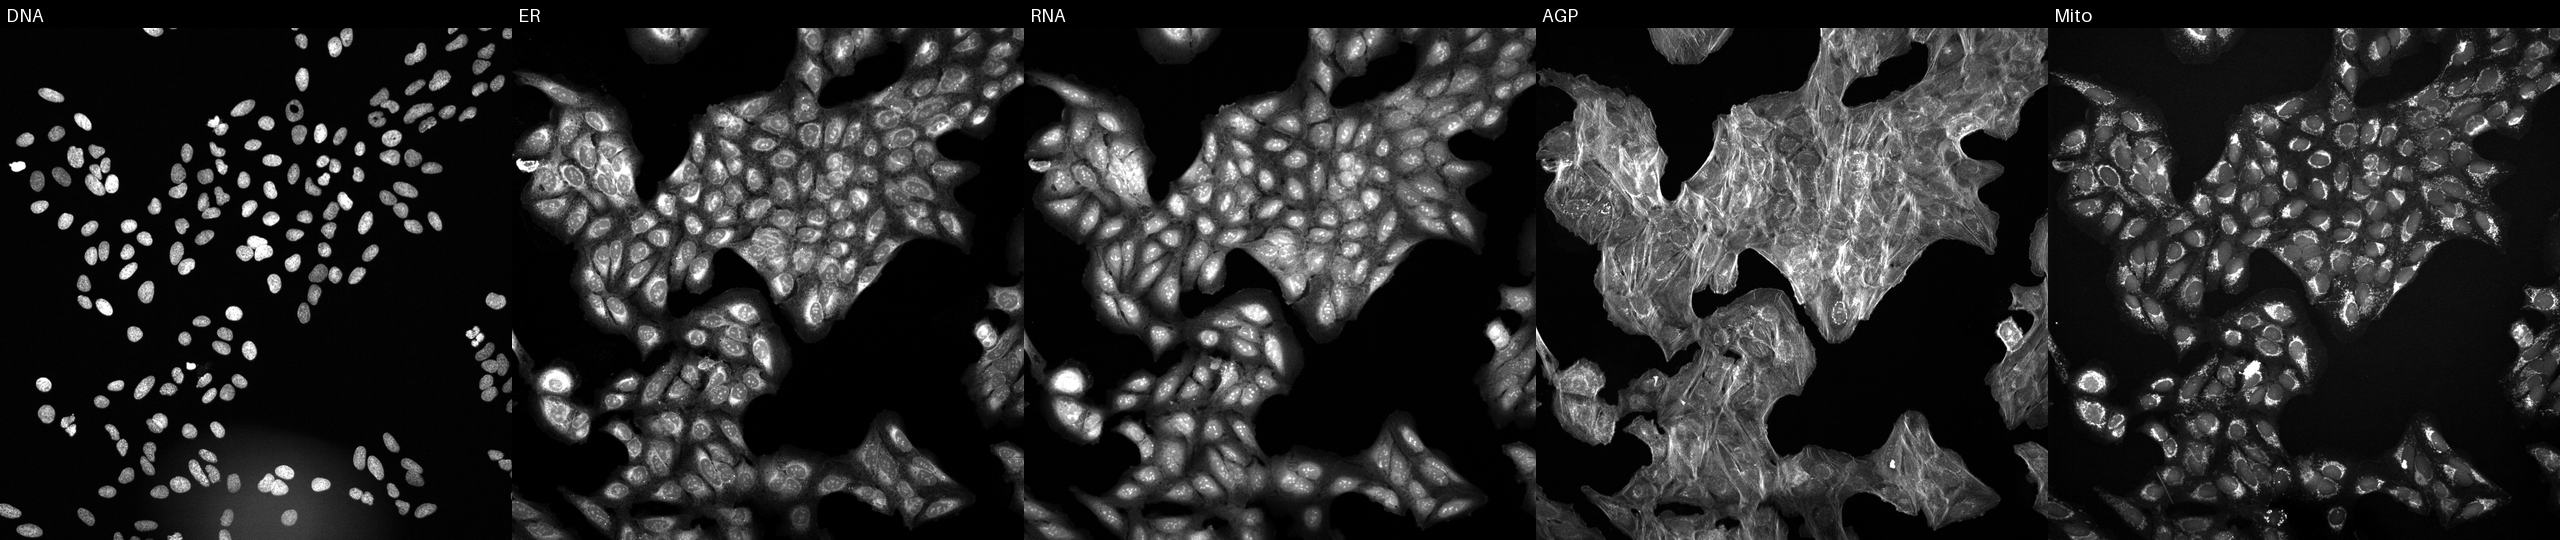
This image strip shows the five Cell Painting channels for a single field of U2OS cells perturbed with a small-molecule compound (InChIKey MAHBWUVYCWQSOP-UHFFFAOYSA-N) [SMILES: CCCCOc1ccc(C2CC(=O)Nc3c(-c4ccc(Cl)cc4)csc32)cc1OC]. Channels (left→right): Hoechst 33342, concanavalin A, SYTO 14, phalloidin and WGA, MitoTracker.